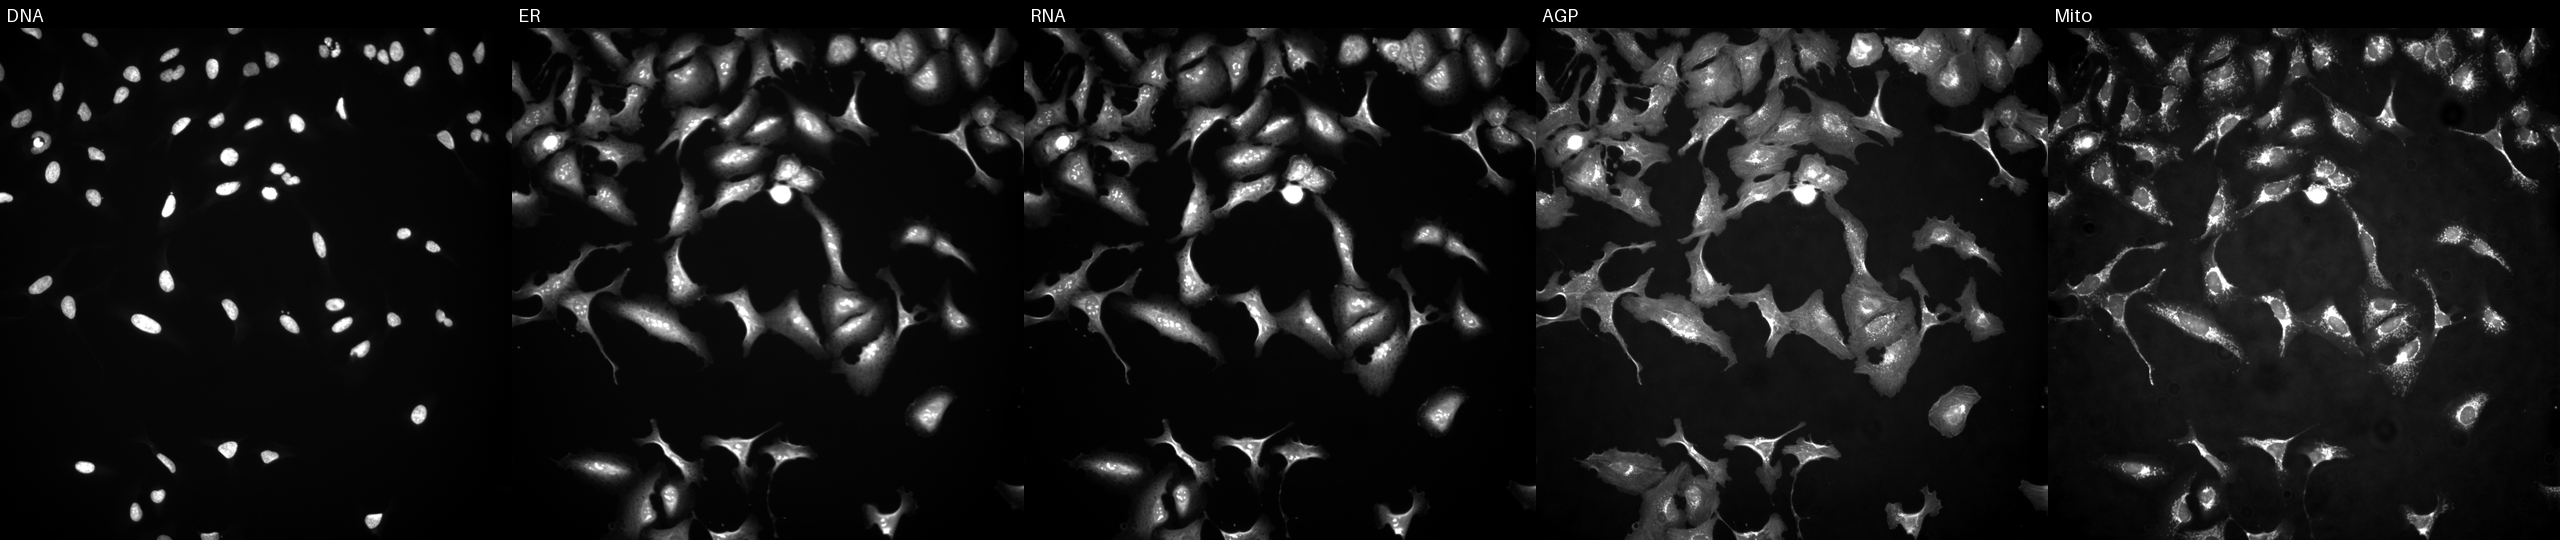
JUMP Cell Painting — ORF plate. U2OS cells with KLHDC9 overexpressed (ORF) (JUMP id JCP2022_908866). The five panels, left to right, show DNA, ER, RNA, AGP, and Mito.